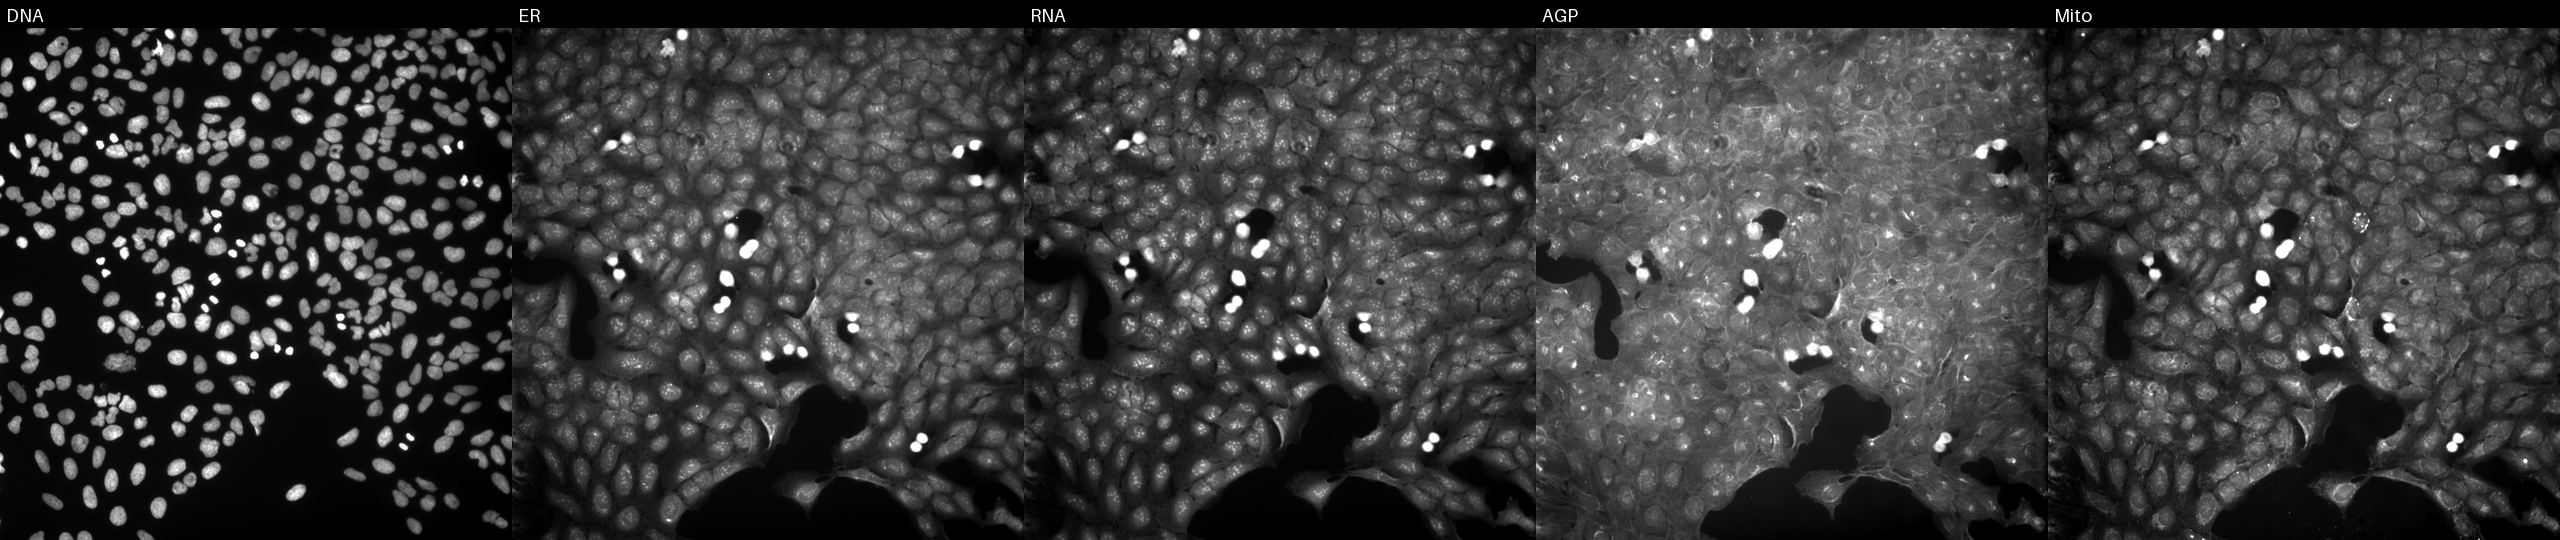
This image strip shows the five Cell Painting channels for a single field of U2OS cells exposed to DMSO alone as a negative control (JUMP id JCP2022_033924). The five panels, left to right, show DNA (nuclei); ER (endoplasmic reticulum); RNA (nucleoli and cytoplasmic RNA); AGP (actin cytoskeleton, Golgi, and plasma membrane); Mito (mitochondria).